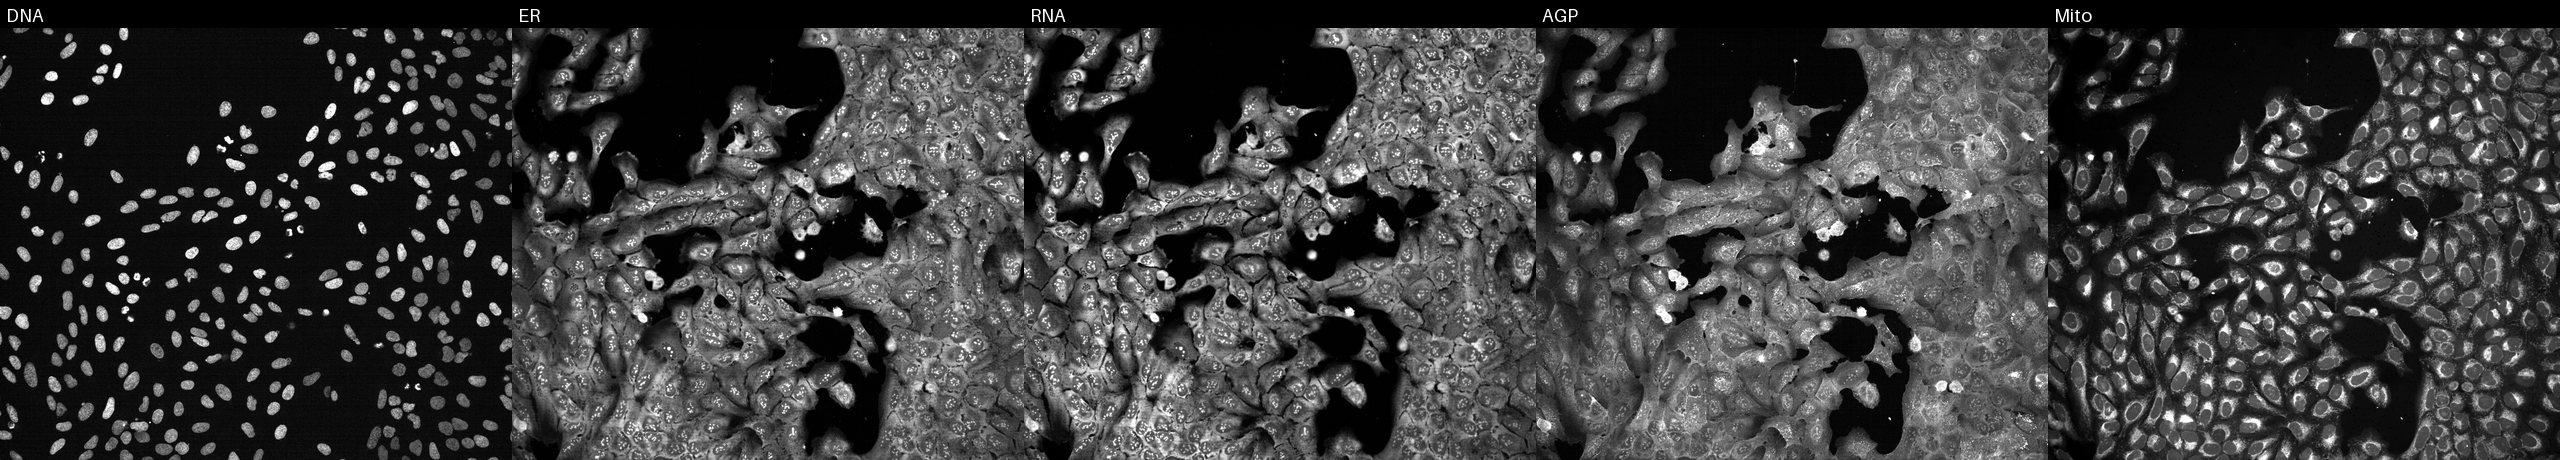
Channels (left→right): DNA (nuclei); ER (endoplasmic reticulum); RNA (nucleoli and cytoplasmic RNA); AGP (actin cytoskeleton, Golgi, and plasma membrane); Mito (mitochondria). U2OS osteosarcoma cells with HSPH1 knocked out by CRISPR (JUMP id JCP2022_803273). Cell Painting assay, JUMP-CP dataset.